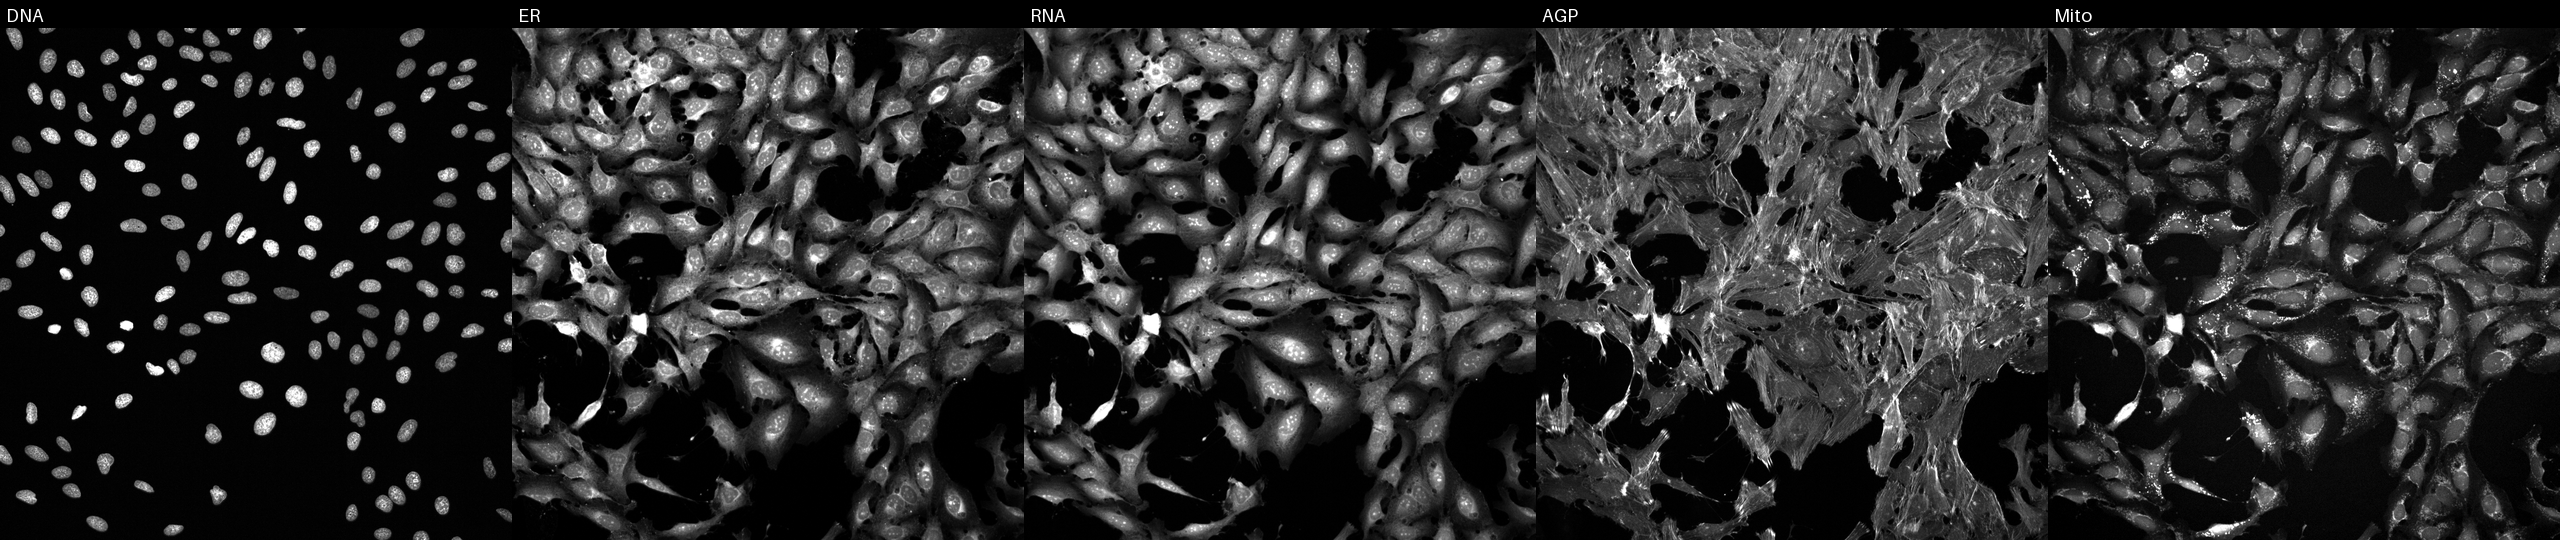
Five-channel Cell Painting image of U2OS cells treated with FK-866 (positive-control compound). From left to right: Hoechst 33342, concanavalin A, SYTO 14, phalloidin and WGA, MitoTracker. Source 6, plate 110000293082, well H24.